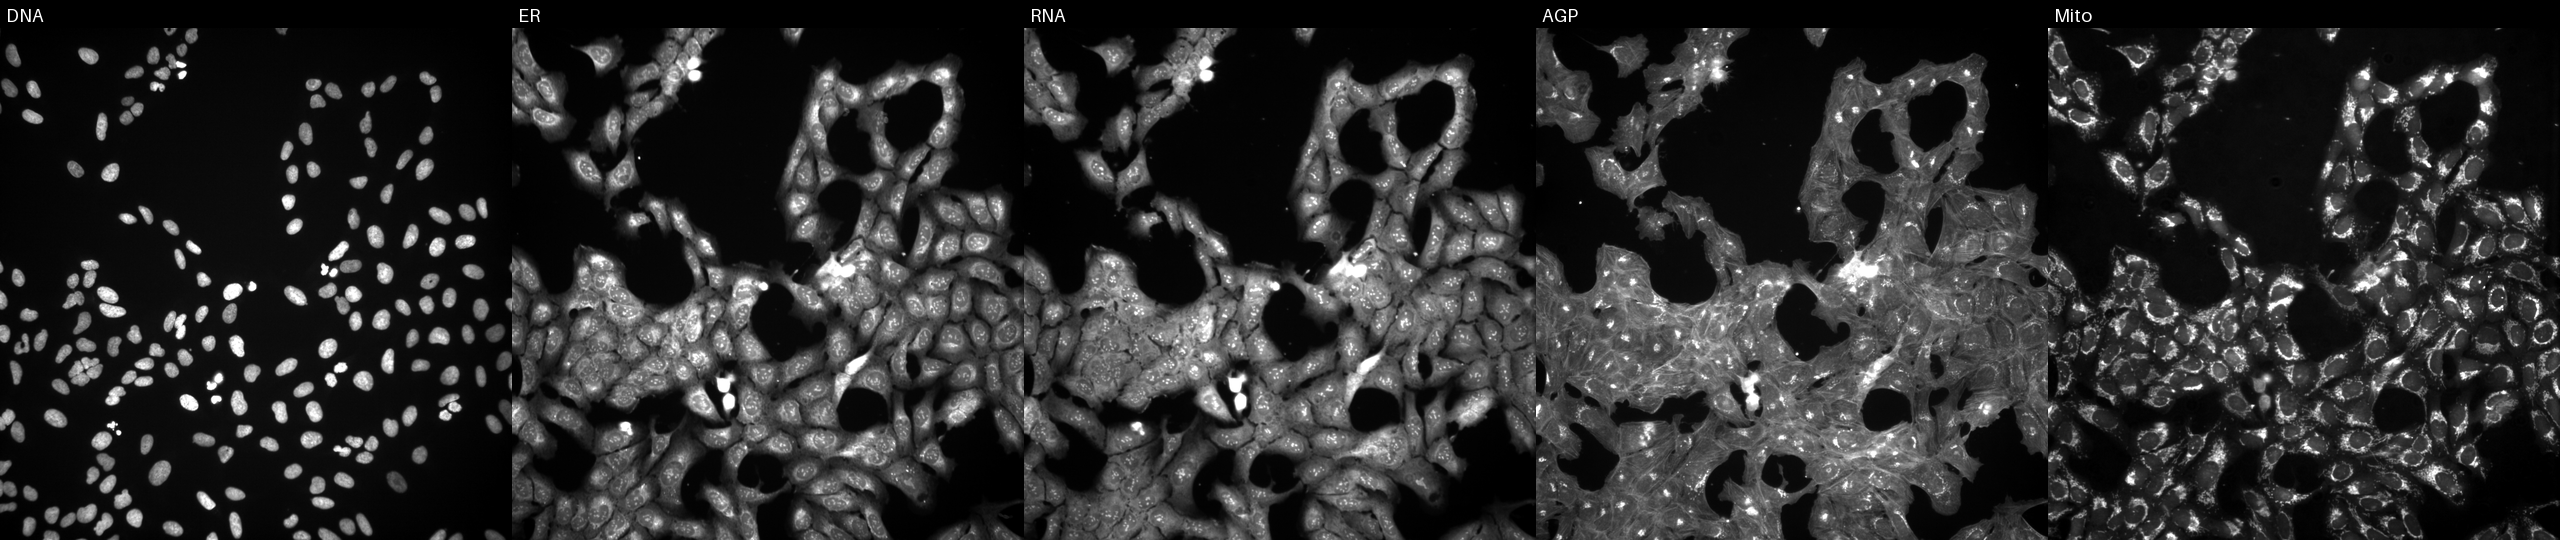
U2OS cells, Cell Painting assay, treated with a small-molecule compound (JUMP id JCP2022_035351). Channels (left→right): DNA (nuclei); ER (endoplasmic reticulum); RNA (nucleoli and cytoplasmic RNA); AGP (actin cytoskeleton, Golgi, and plasma membrane); Mito (mitochondria). Each panel is percentile-stretched 16-bit fluorescence.